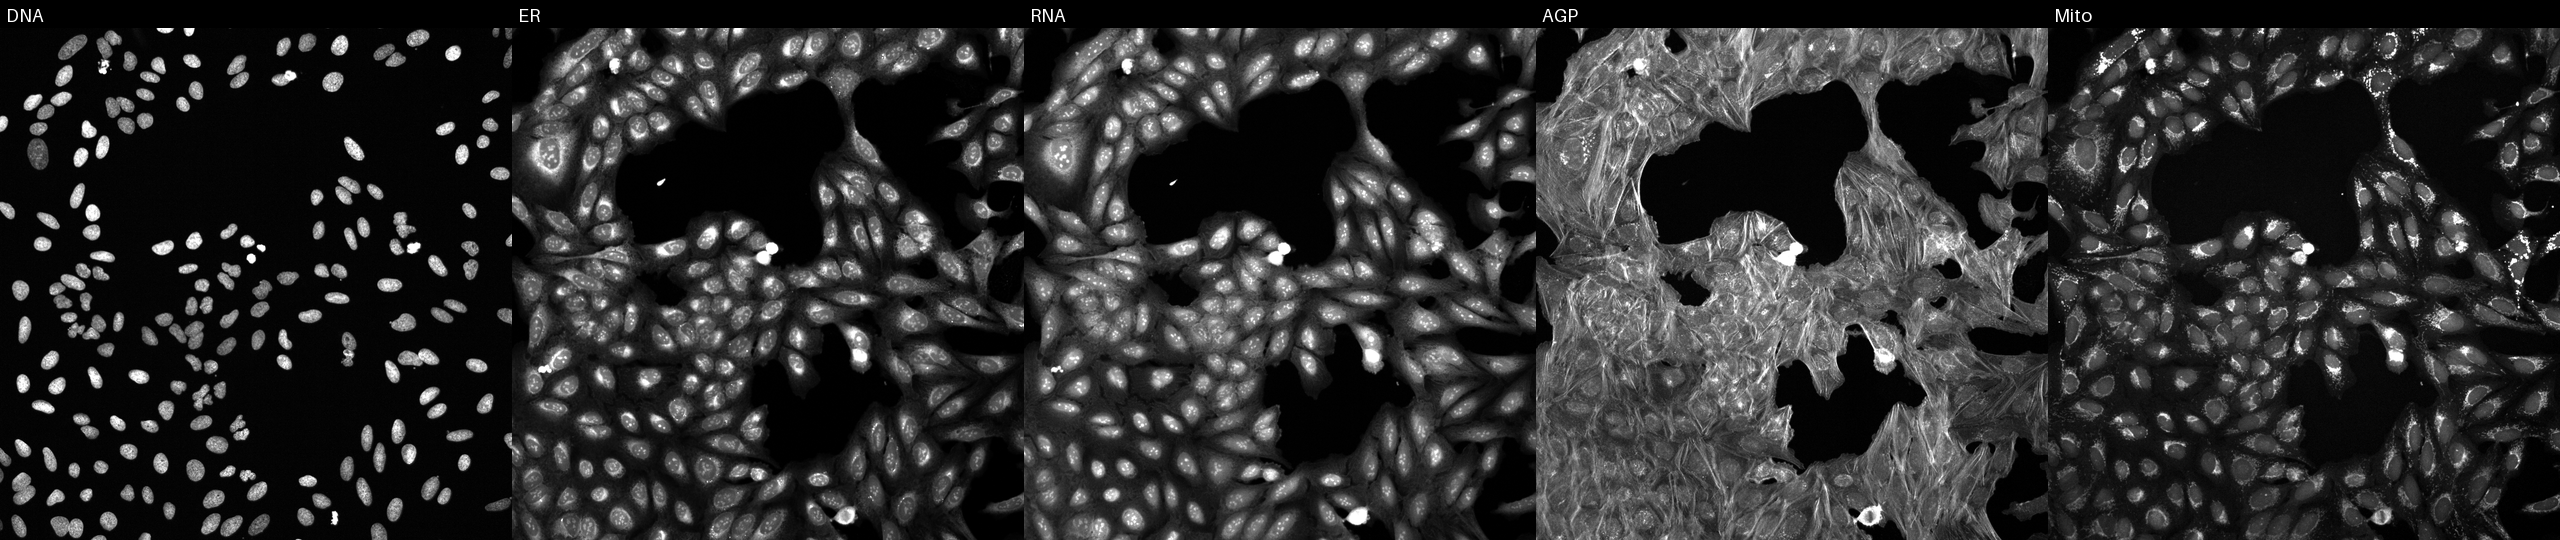
This image strip shows the five Cell Painting channels for a single field of U2OS cells perturbed with a small-molecule compound. The five panels, left to right, show DNA (nuclei); ER (endoplasmic reticulum); RNA (nucleoli and cytoplasmic RNA); AGP (actin cytoskeleton, Golgi, and plasma membrane); Mito (mitochondria).